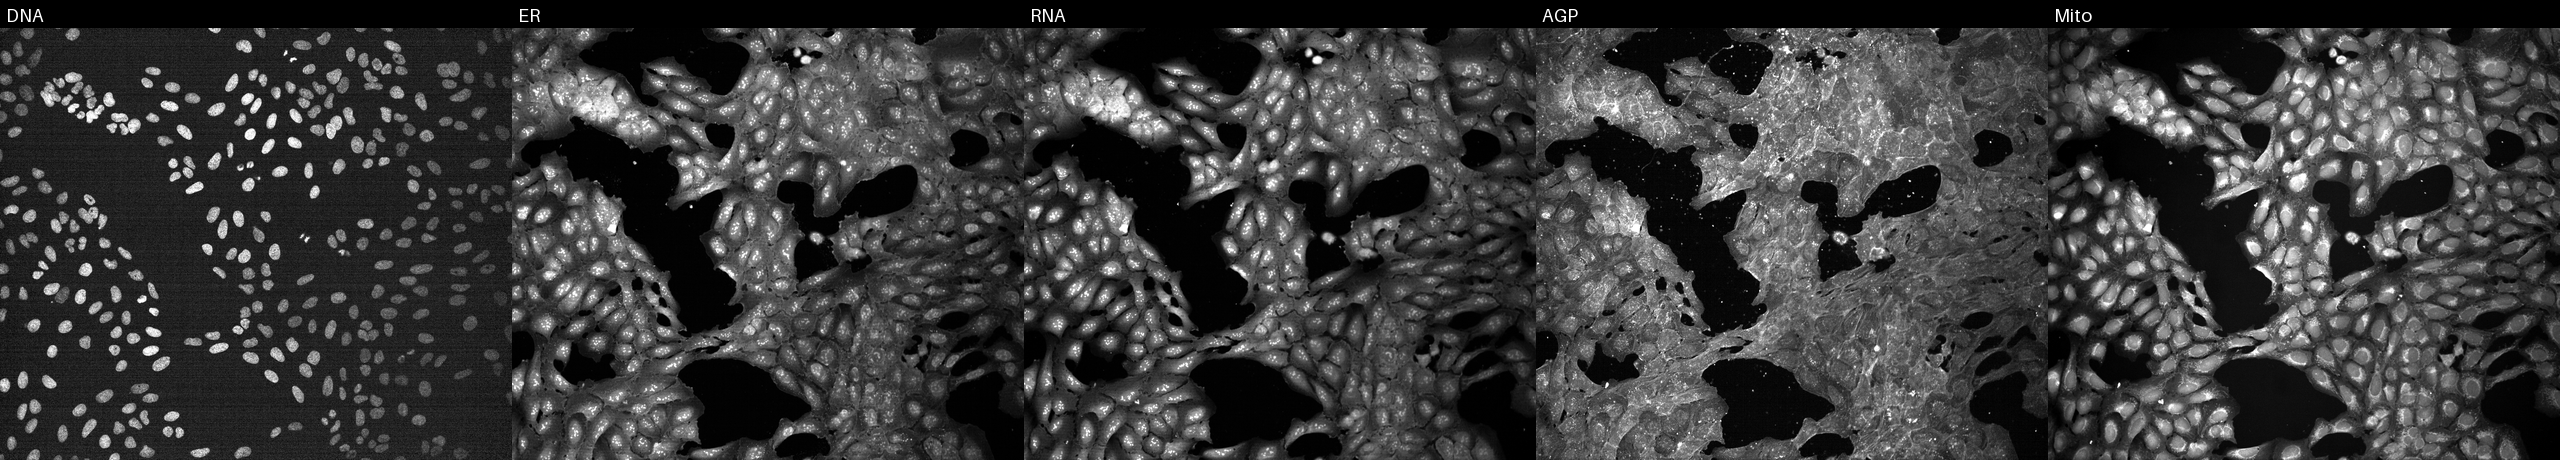
Five-channel Cell Painting image of U2OS cells perturbed with a small-molecule compound (InChIKey UGYXPZQILZRKJJ-UHFFFAOYSA-N). The five panels, left to right, show Hoechst 33342, concanavalin A, SYTO 14, phalloidin and WGA, MitoTracker.